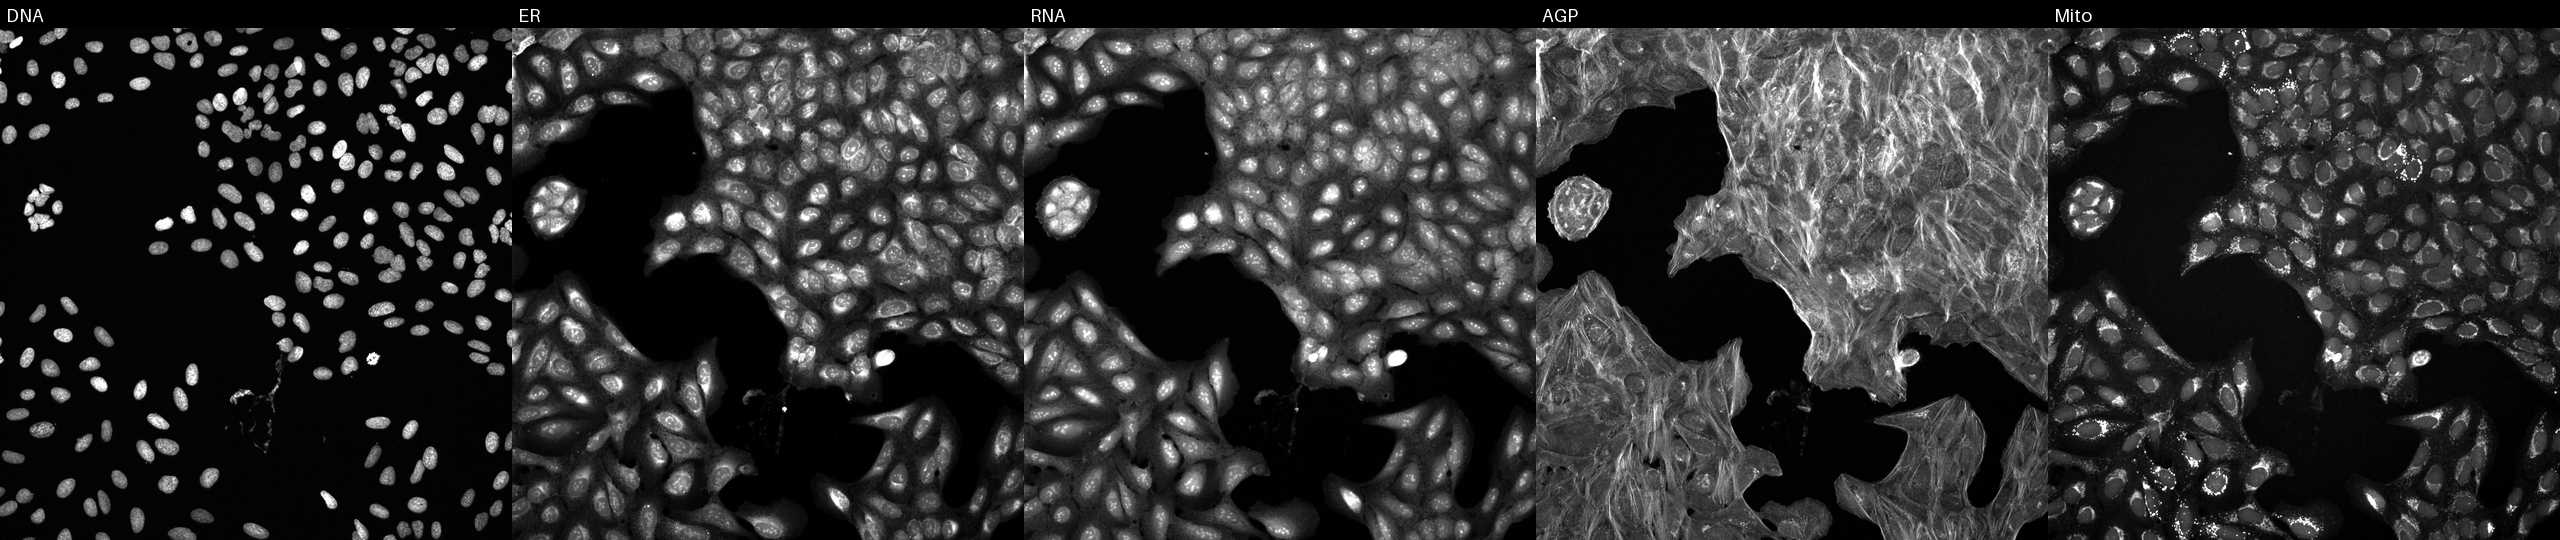
High-content fluorescence microscopy (Cell Painting). Cell line: U2OS. Perturbation: treated with a small-molecule compound (JUMP id JCP2022_032357). The five panels, left to right, show DNA, ER, RNA, AGP, and Mito.